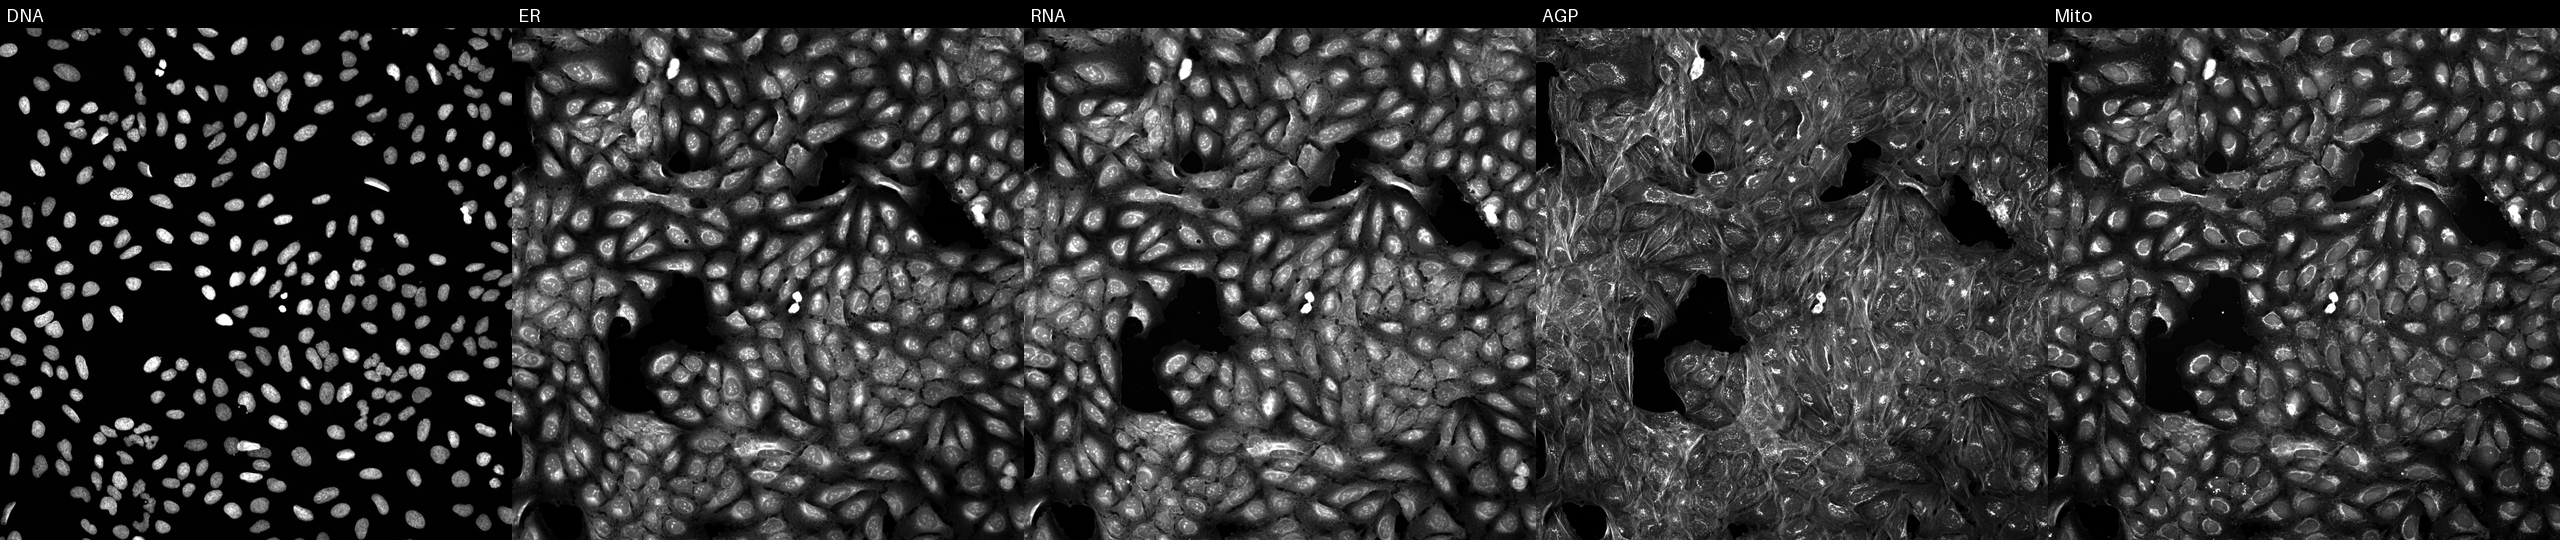
Five-channel Cell Painting image of U2OS cells treated with DMSO vehicle only (negative control) (JUMP id JCP2022_033924). Channels (left→right): DNA, ER, RNA, AGP, and Mito.